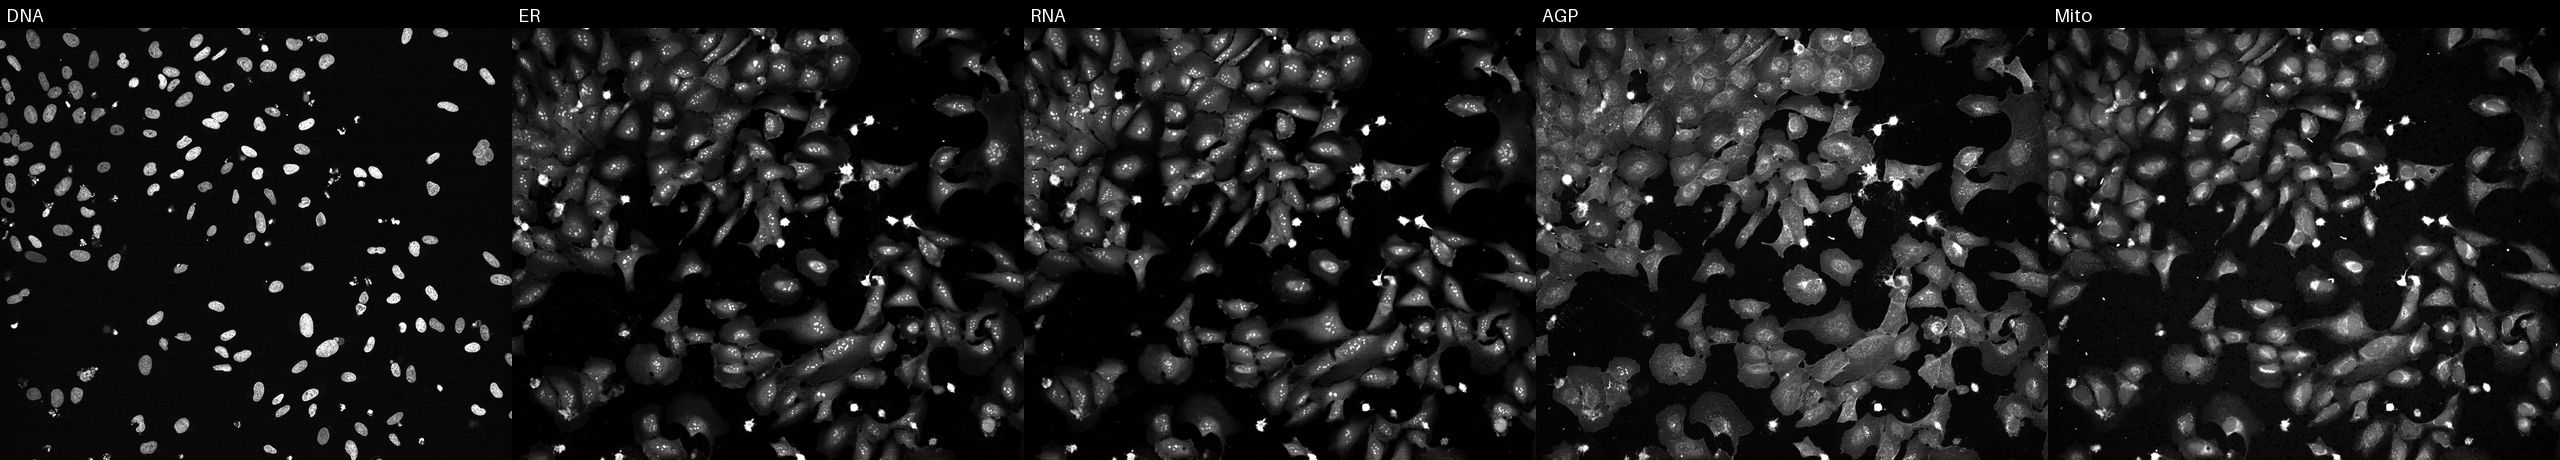
High-content fluorescence microscopy (Cell Painting). Cell line: U2OS. Perturbation: exposed to the positive-control compound TC-S-7004. From left to right: DNA (nuclei); ER (endoplasmic reticulum); RNA (nucleoli and cytoplasmic RNA); AGP (actin cytoskeleton, Golgi, and plasma membrane); Mito (mitochondria). Source 13, plate CP-CC9-R1-01, well P01.